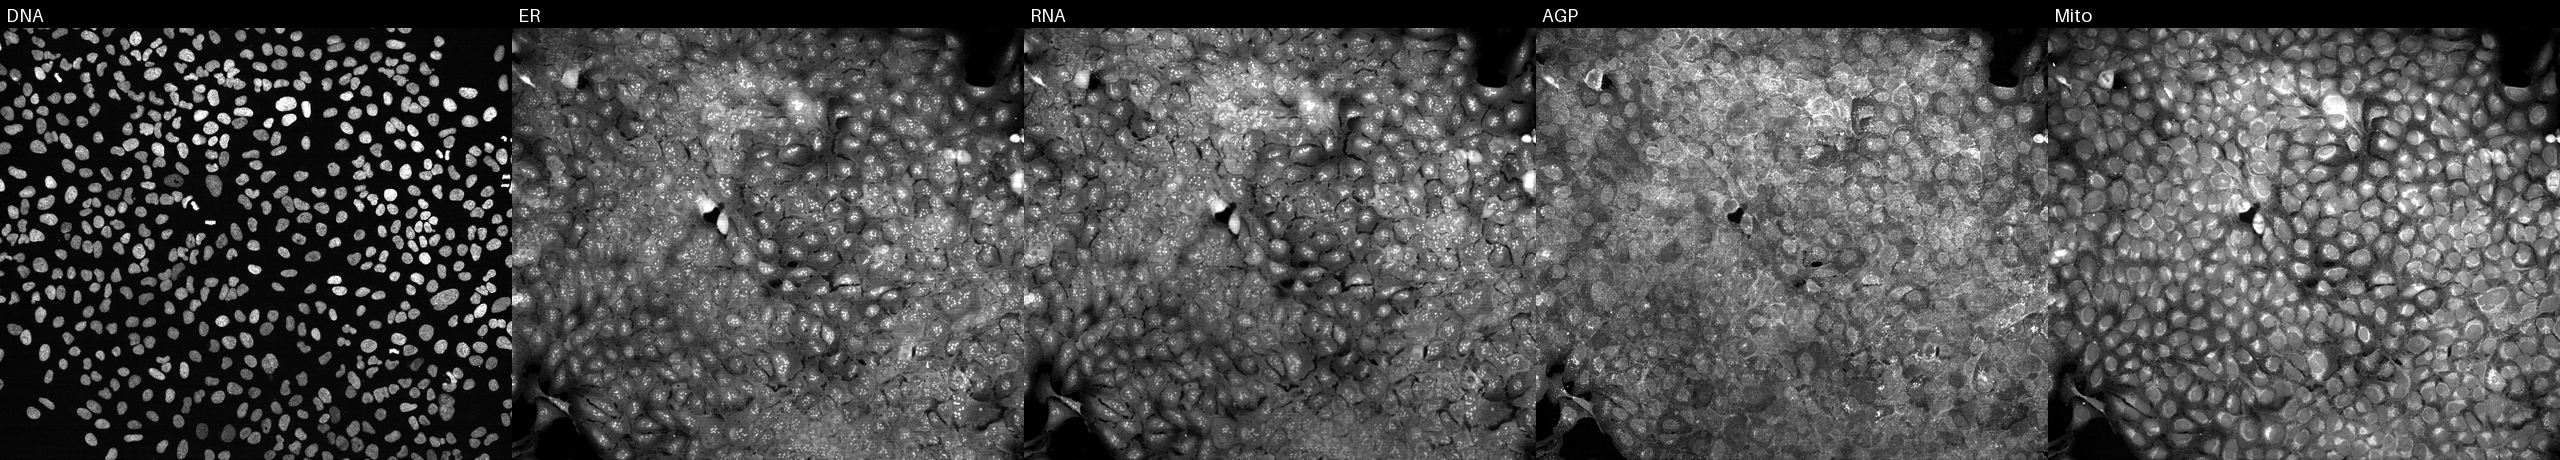
From left to right: Hoechst 33342, concanavalin A, SYTO 14, phalloidin and WGA, MitoTracker. U2OS osteosarcoma cells with a non-targeting CRISPR guide (negative control) (JUMP id JCP2022_800002). Cell Painting assay, JUMP-CP dataset.